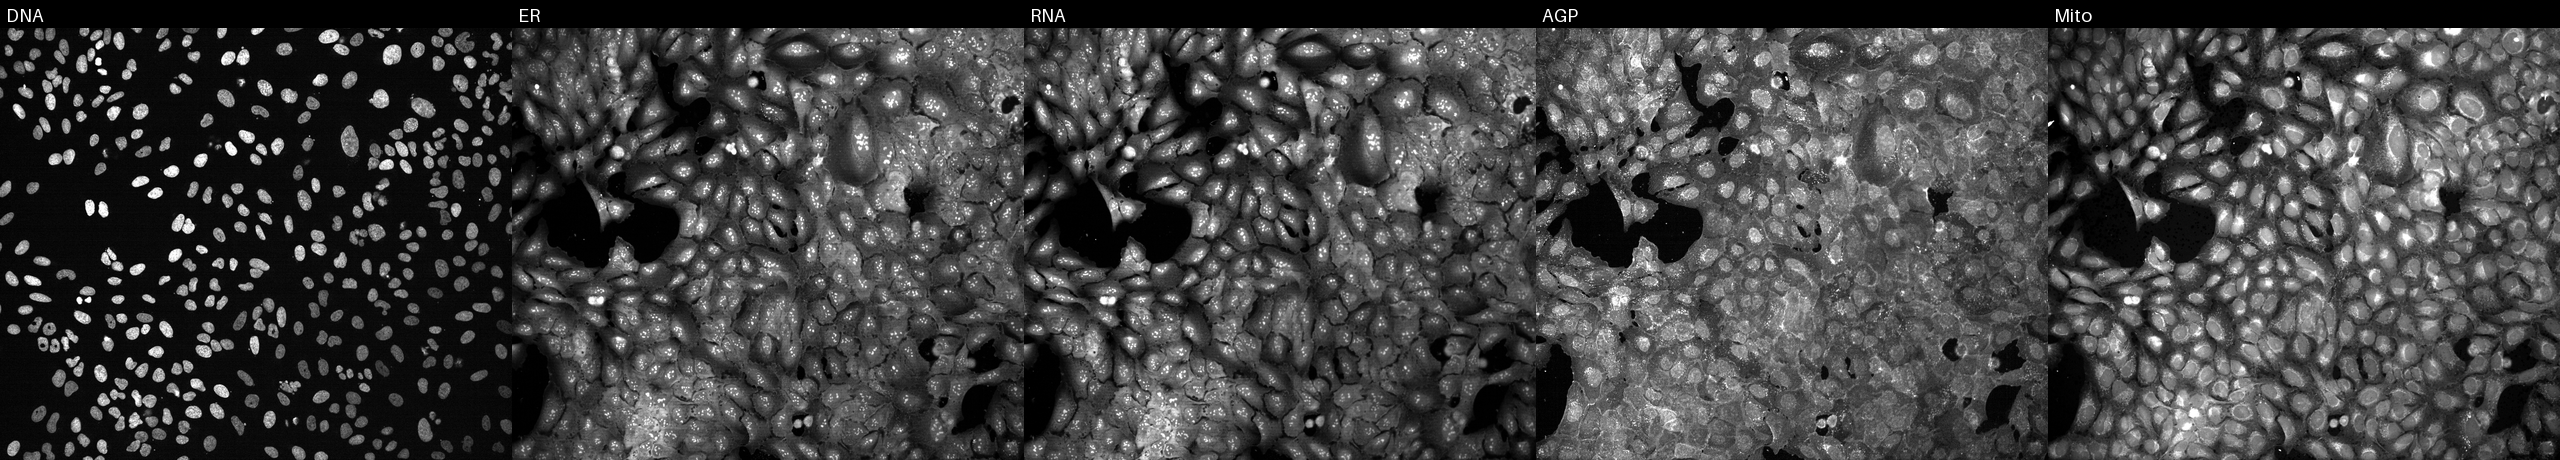
JUMP Cell Painting — CRISPR plate. U2OS cells following CRISPR knockout of MEST. Channels (left→right): DNA (nuclei); ER (endoplasmic reticulum); RNA (nucleoli and cytoplasmic RNA); AGP (actin cytoskeleton, Golgi, and plasma membrane); Mito (mitochondria).